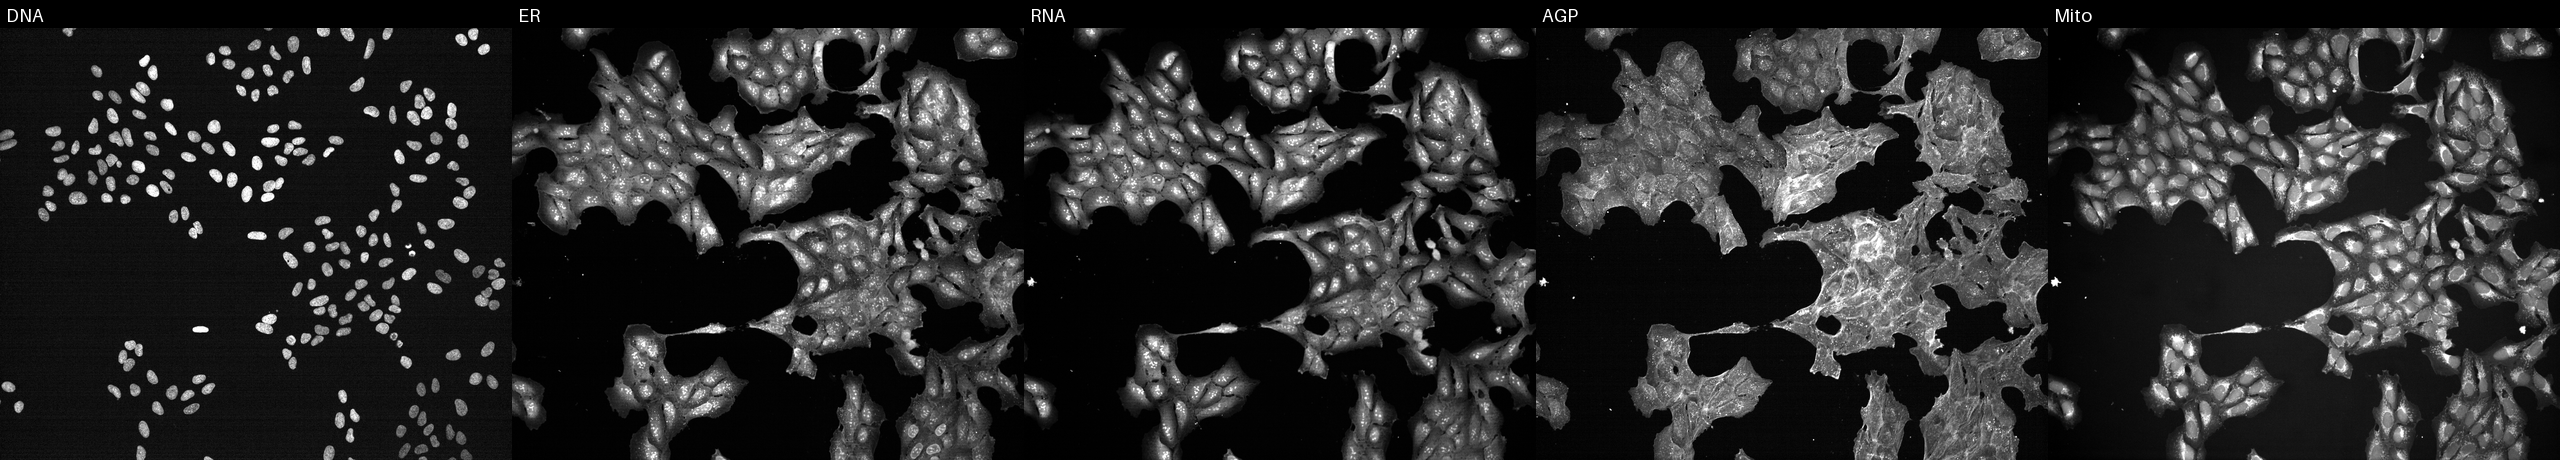
The five panels, left to right, show DNA, ER, RNA, AGP, and Mito. U2OS osteosarcoma cells perturbed with a small-molecule compound (InChIKey ULYONBAOIMCNEH-UHFFFAOYSA-N) [SMILES: COc1ccc(Cl)cc1C1(F)C(=O)Nc2cc(C(F)(F)F)ccc21] (JUMP id JCP2022_090051). Cell Painting assay, JUMP-CP dataset. Source 7, plate CP2-SC1-25, well H23.